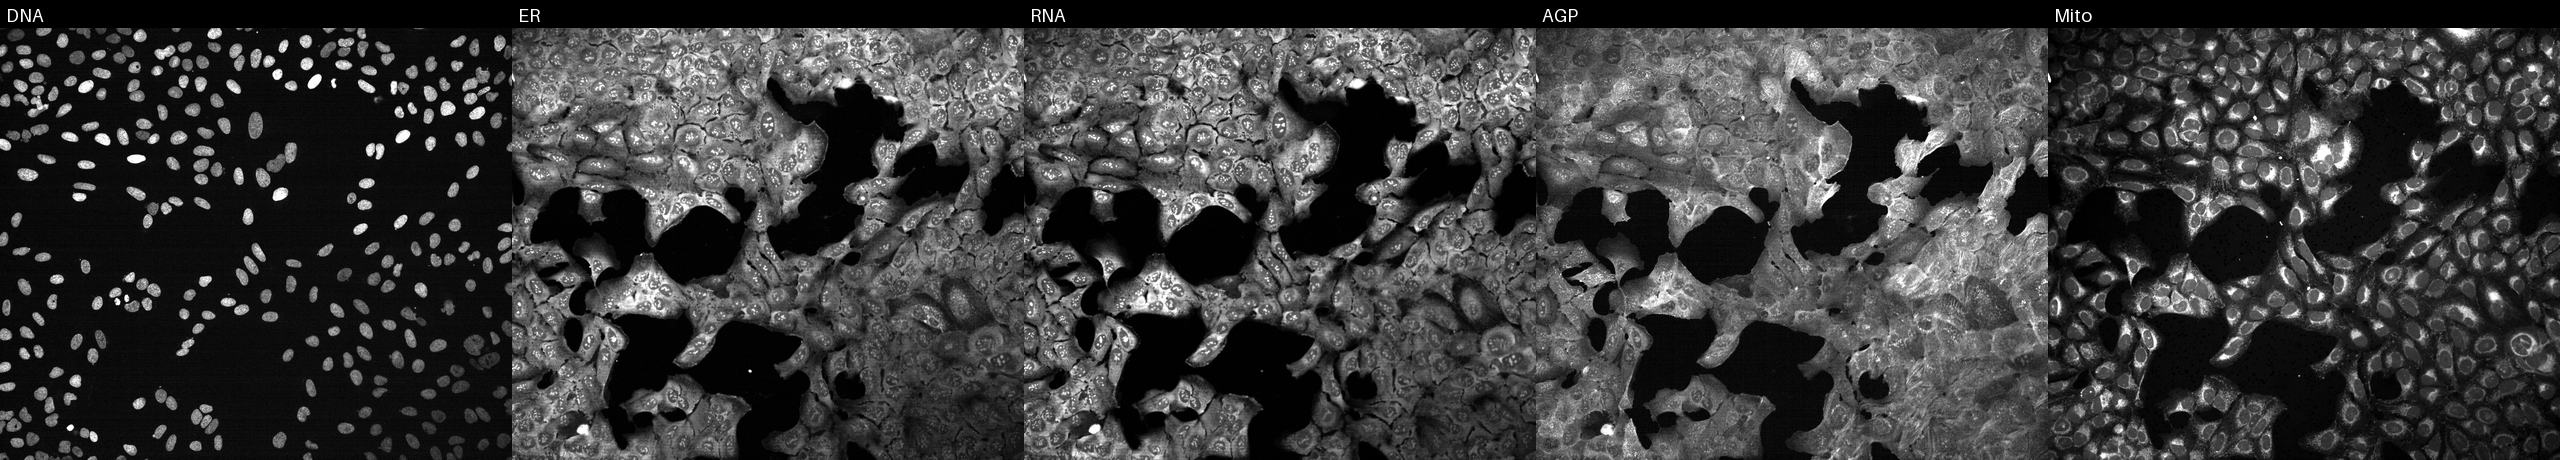
U2OS cells, Cell Painting assay, with RSC1A1 knocked out by CRISPR (JUMP id JCP2022_806134). The five panels, left to right, show Hoechst 33342, concanavalin A, SYTO 14, phalloidin and WGA, MitoTracker. Each panel is percentile-stretched 16-bit fluorescence.